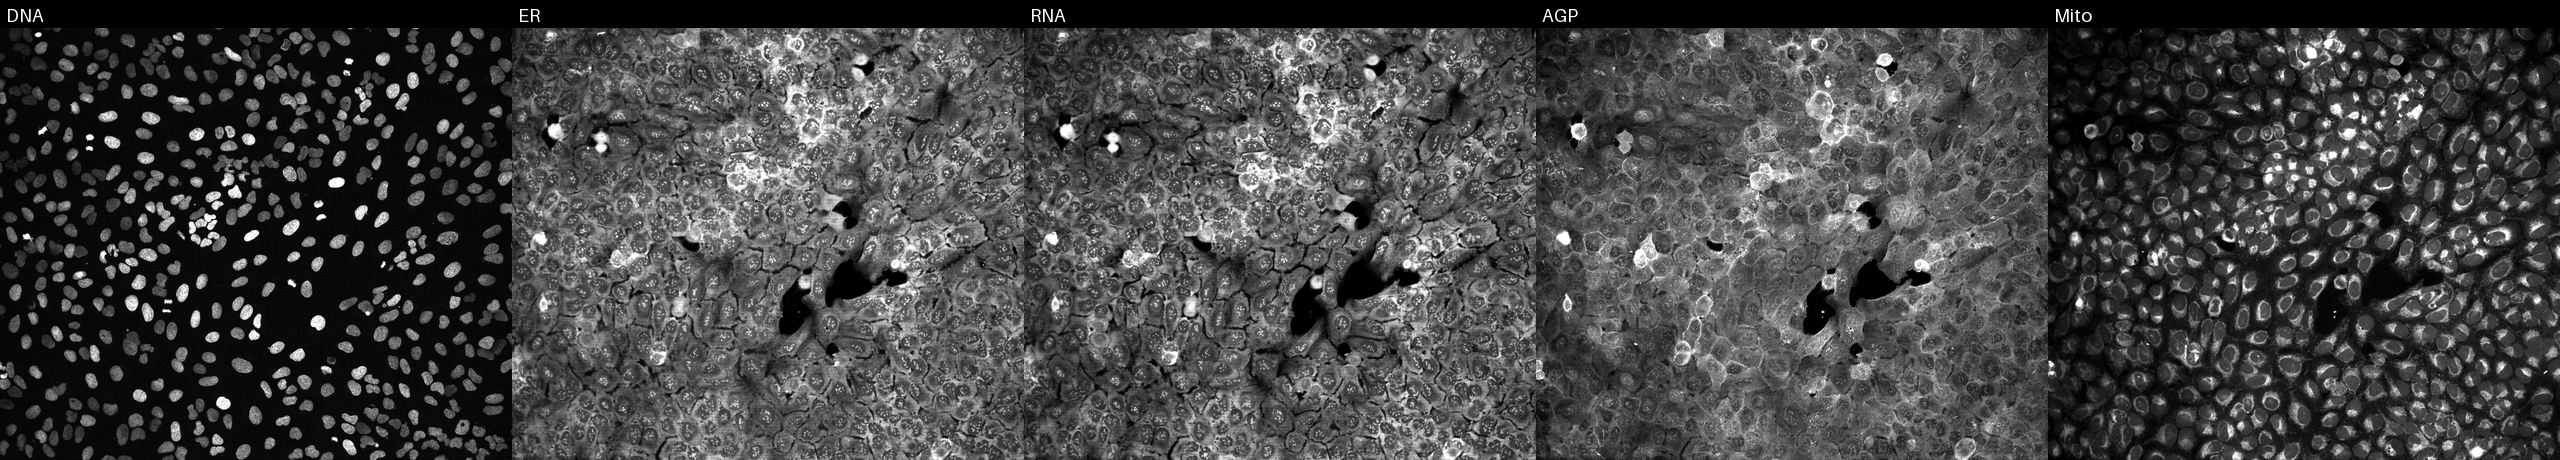
This image strip shows the five Cell Painting channels for a single field of U2OS cells following CRISPR knockout of PDE8B (JUMP id JCP2022_805004). The five panels, left to right, show DNA (nuclei); ER (endoplasmic reticulum); RNA (nucleoli and cytoplasmic RNA); AGP (actin cytoskeleton, Golgi, and plasma membrane); Mito (mitochondria). Source 13, plate CP-CC9-R2-02, well H16.